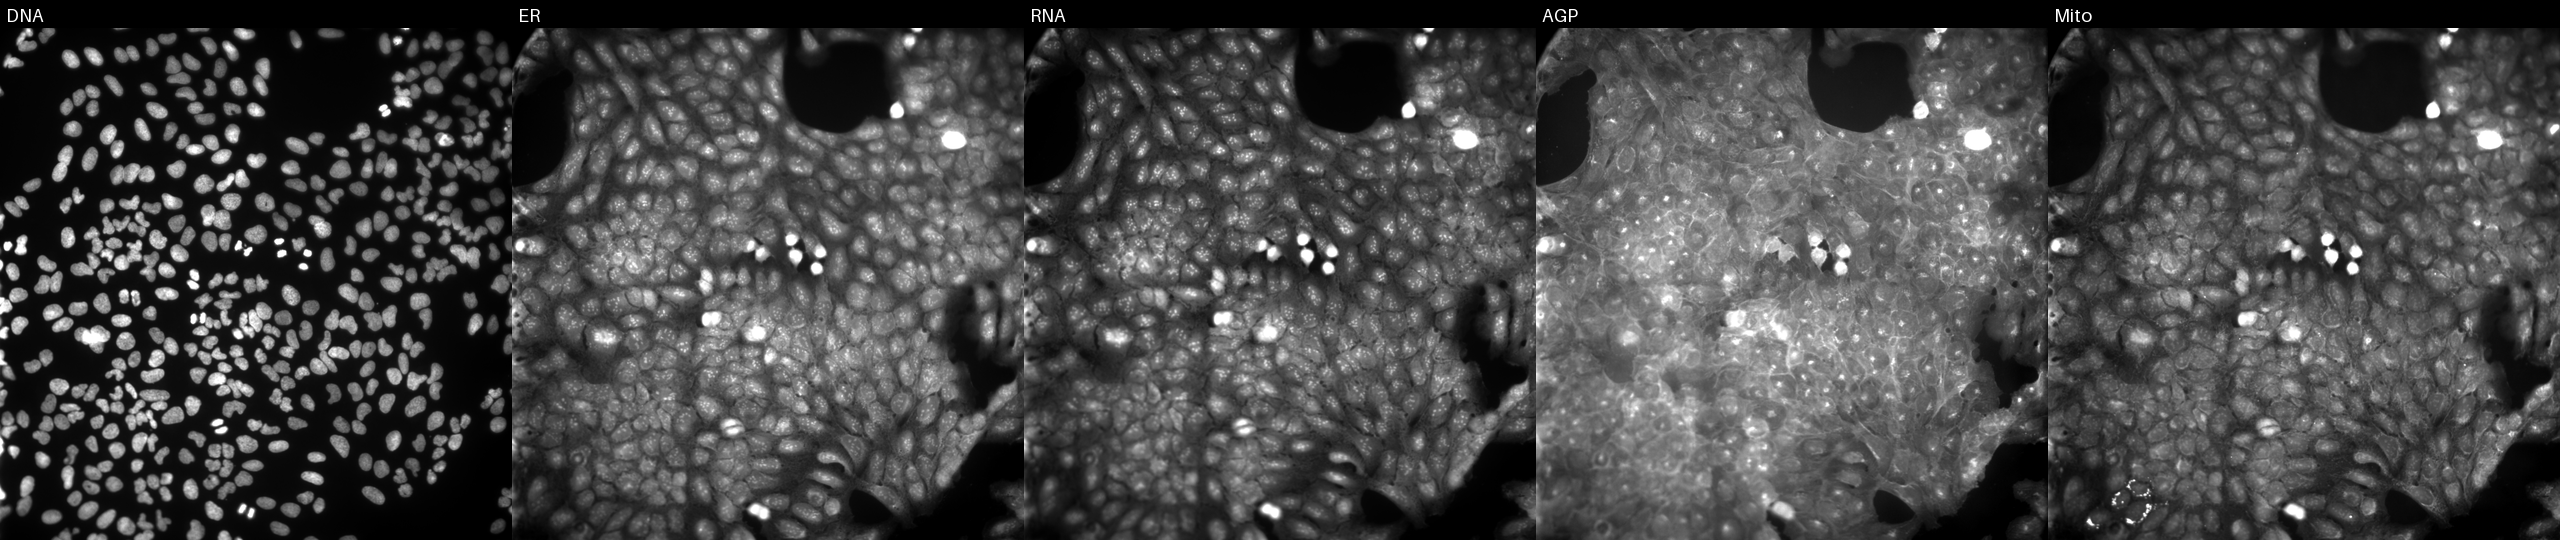
JUMP Cell Painting — COMPOUND plate. U2OS cells exposed to a small-molecule compound (InChIKey JNFIJENQNVTMLK-UHFFFAOYSA-N) (JUMP id JCP2022_040881). Panels show, left to right, Hoechst 33342, concanavalin A, SYTO 14, phalloidin and WGA, MitoTracker.